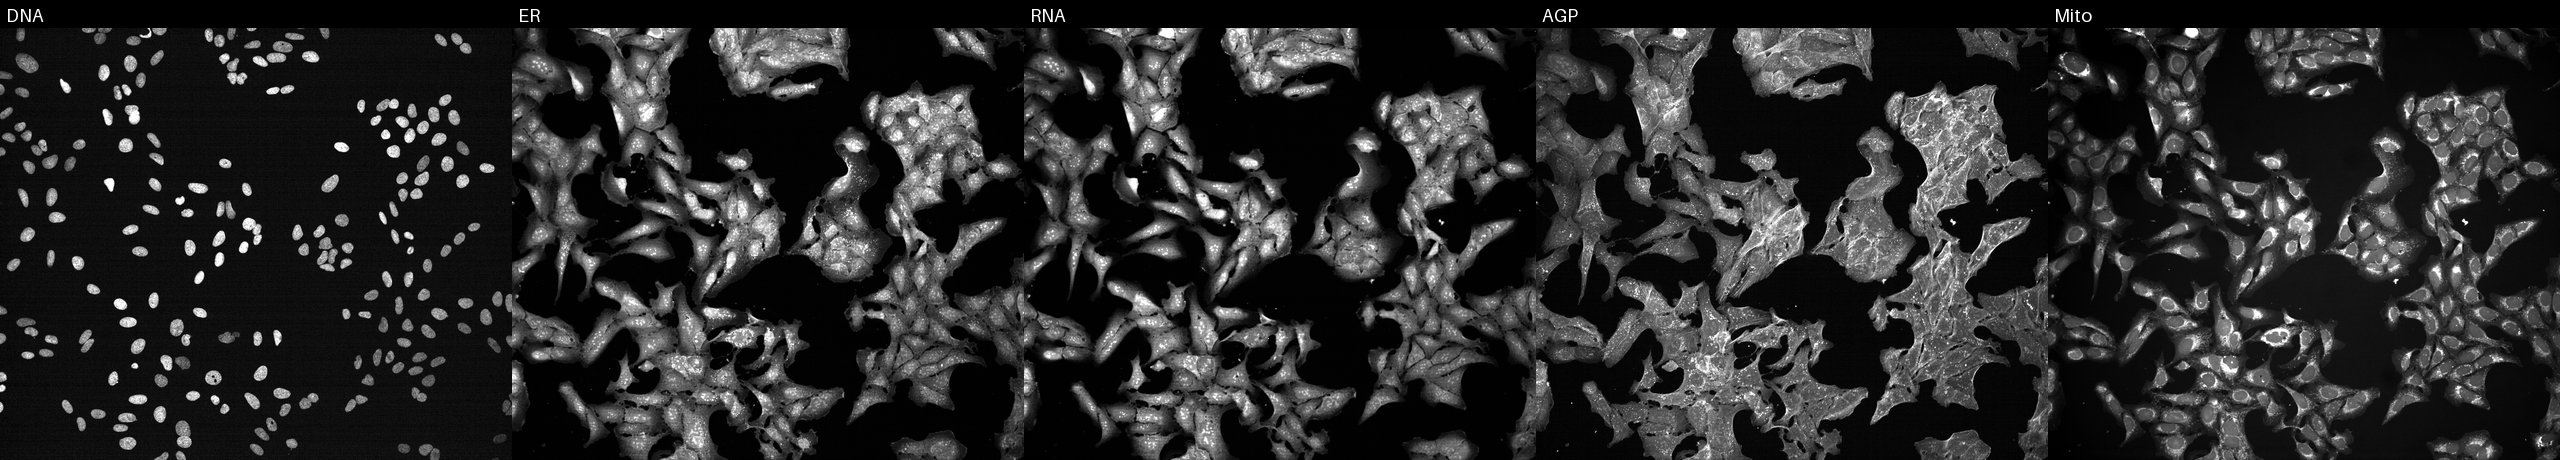
U2OS cells, Cell Painting assay, perturbed with a small-molecule compound (JUMP id JCP2022_001036). Channels (left→right): DNA (nuclei); ER (endoplasmic reticulum); RNA (nucleoli and cytoplasmic RNA); AGP (actin cytoskeleton, Golgi, and plasma membrane); Mito (mitochondria). Each panel is percentile-stretched 16-bit fluorescence.